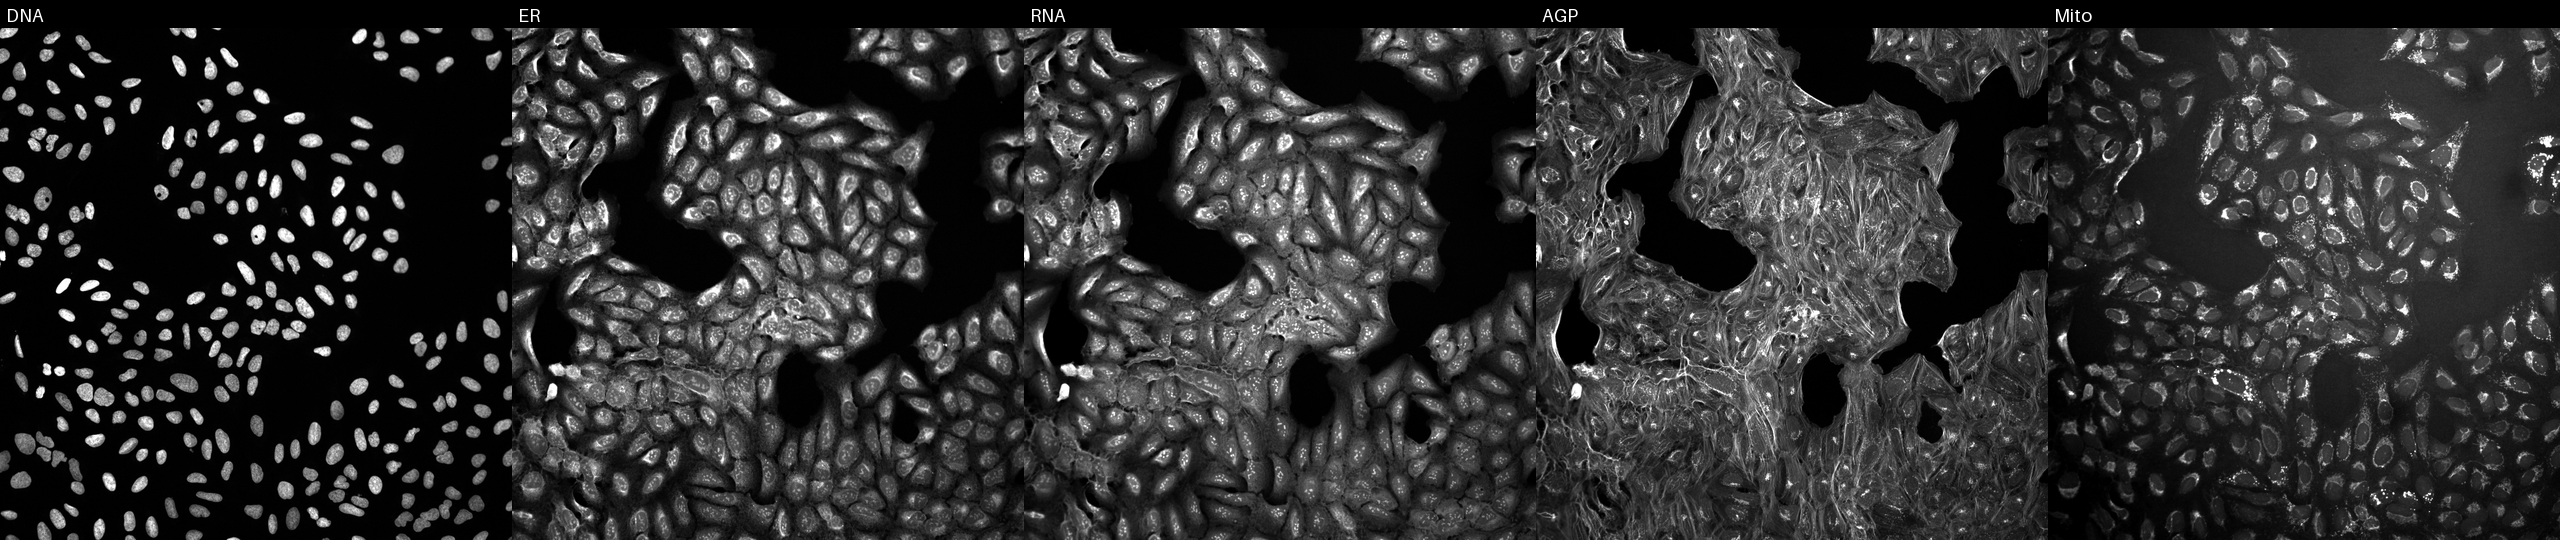
The five panels, left to right, show DNA, ER, RNA, AGP, and Mito. U2OS osteosarcoma cells perturbed with a small-molecule compound (InChIKey WLSFBXDXUGLUPL-UHFFFAOYSA-N) [SMILES: CN1CC2CC1C(=O)N1CCN(S(=O)(=O)c3cccc(F)c3)C(C1)C(=O)NCC1OC(CC(=O)N2)C(O)C1O] (JUMP id JCP2022_099608). Cell Painting assay, JUMP-CP dataset. Source 10, plate Dest210531-152324, well E16.